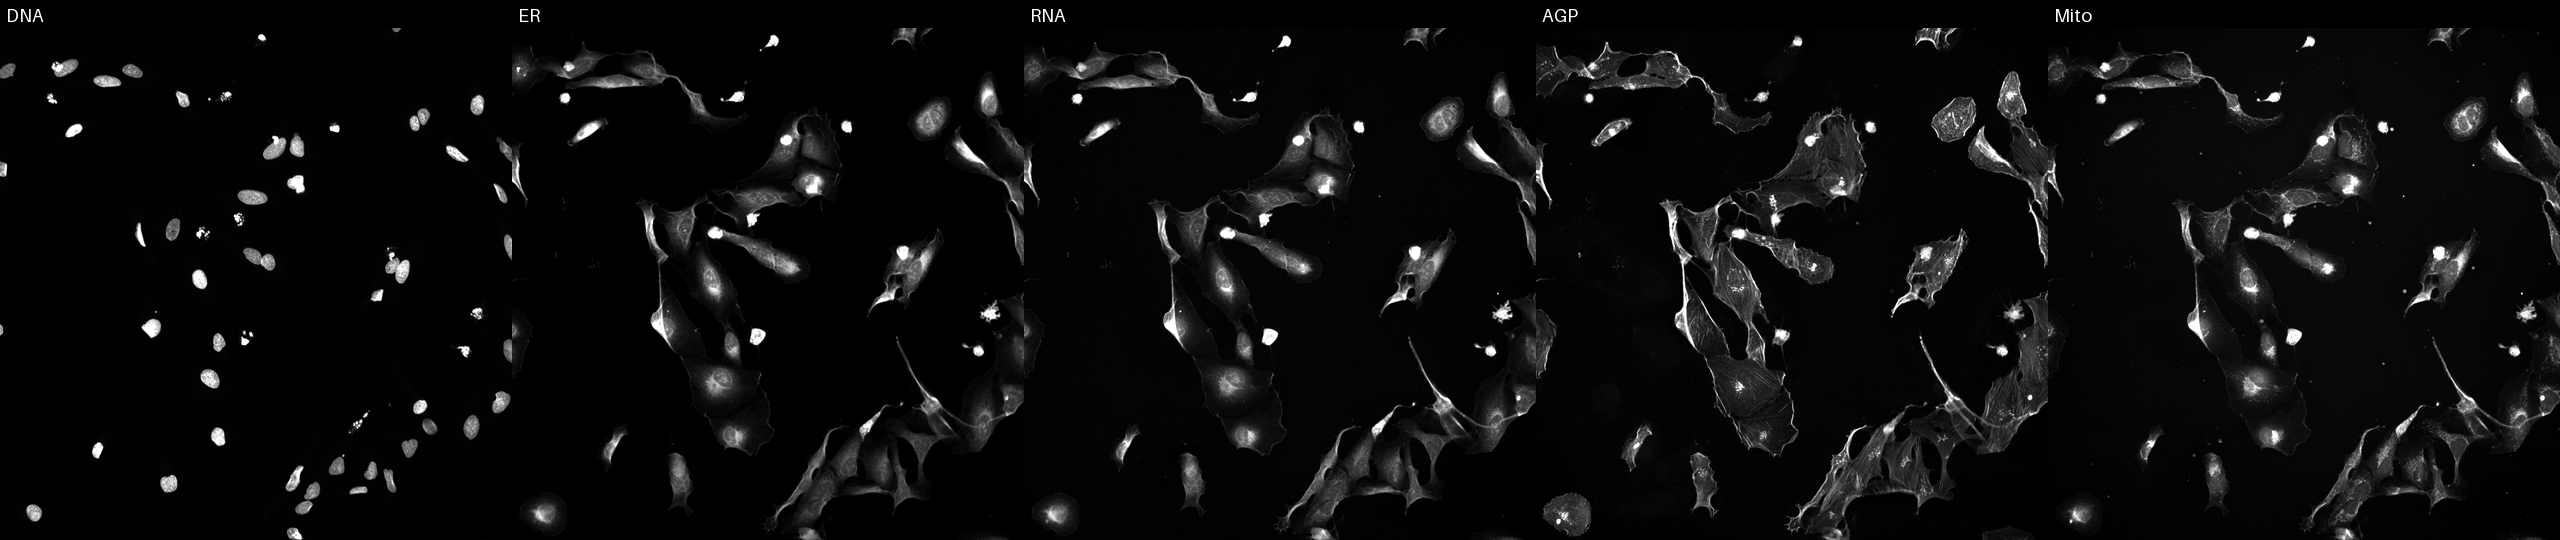
JUMP Cell Painting — TARGET2 plate. U2OS cells treated with a small-molecule compound (InChIKey AYCPARAPKDAOEN-UHFFFAOYSA-N) [SMILES: Cc1nc(=Nc2[nH]nc3c2CN(C(=O)NC(CN(C)C)c2ccccc2)C3(C)C)c2sccc2[nH]1] (JUMP id JCP2022_004587). Channels (left→right): DNA, ER, RNA, AGP, and Mito. Source 5, plate ACPJUM032, well M11.